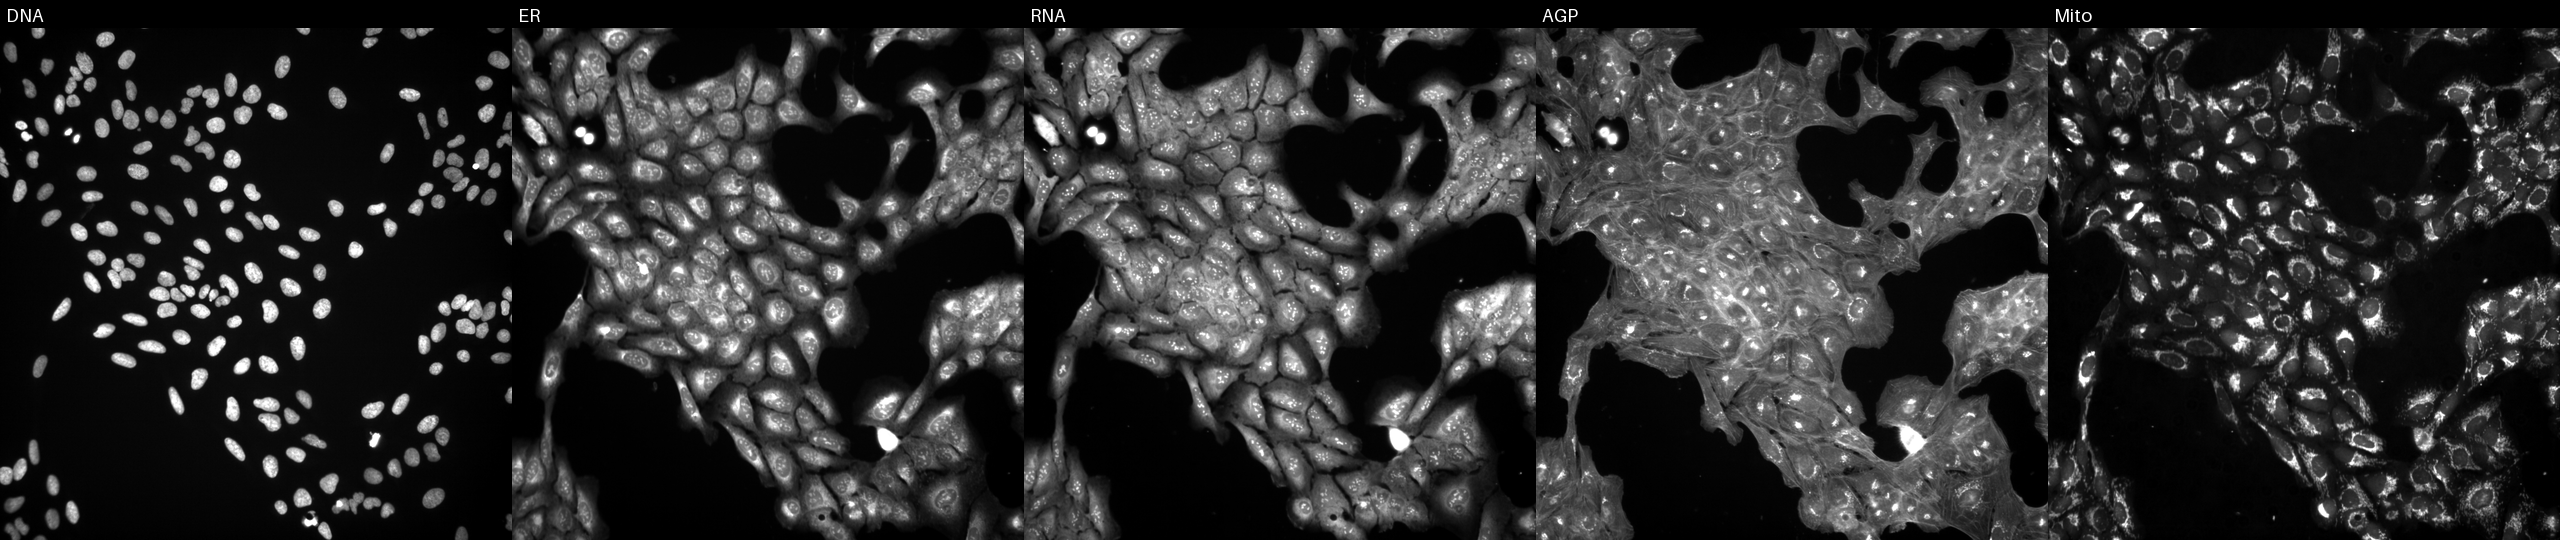
High-content fluorescence microscopy (Cell Painting). Cell line: U2OS. Perturbation: exposed to a small-molecule compound. The five panels, left to right, show Hoechst 33342, concanavalin A, SYTO 14, phalloidin and WGA, MitoTracker.